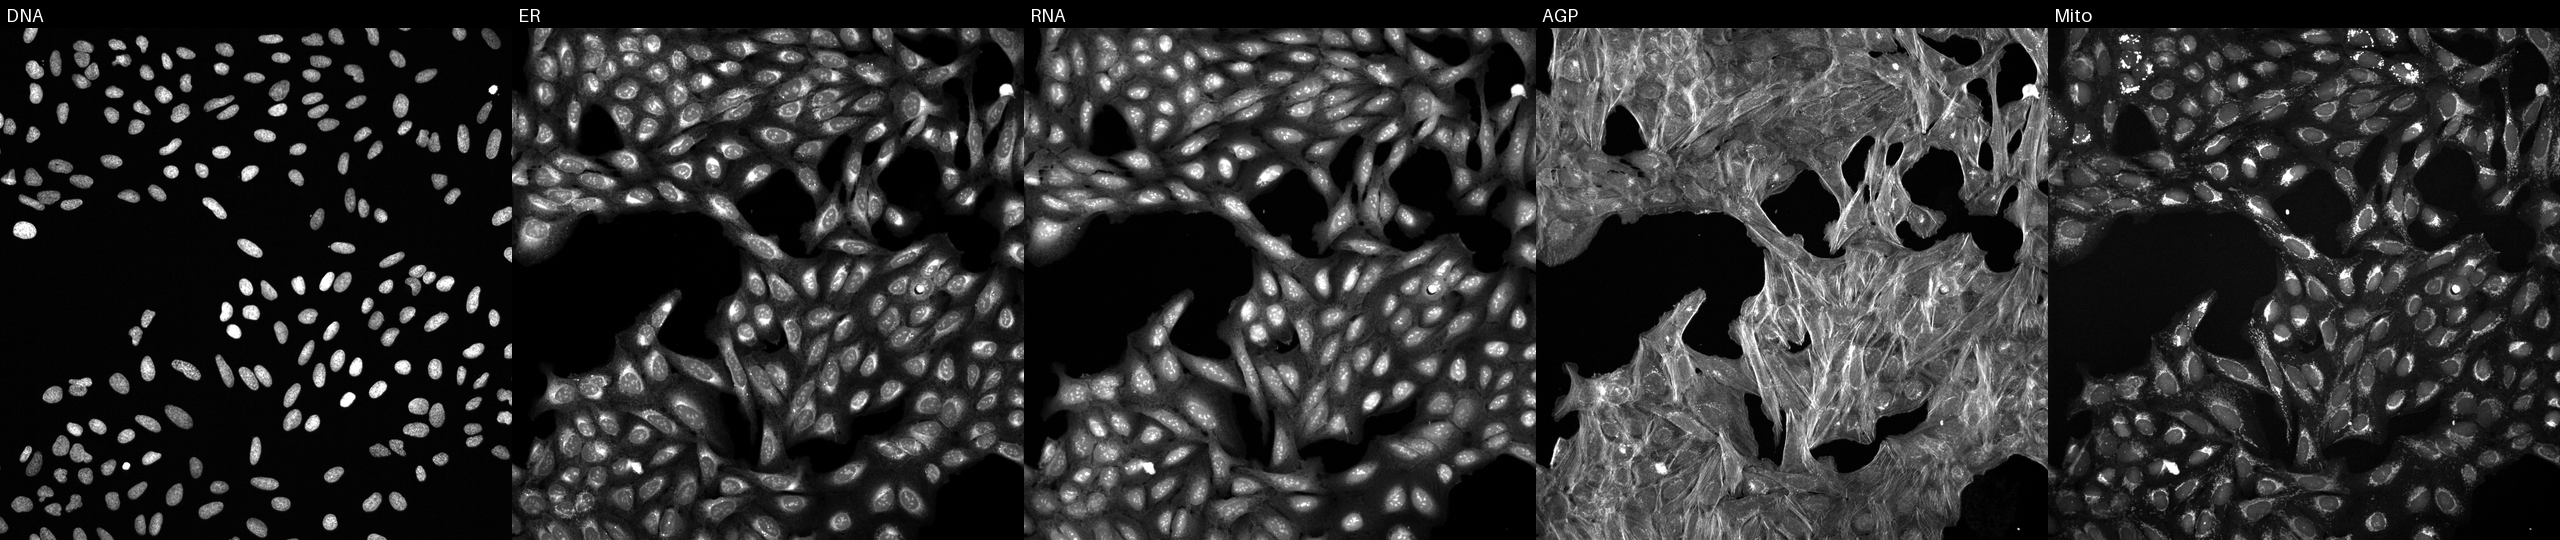
The five panels, left to right, show DNA (nuclei); ER (endoplasmic reticulum); RNA (nucleoli and cytoplasmic RNA); AGP (actin cytoskeleton, Golgi, and plasma membrane); Mito (mitochondria). U2OS osteosarcoma cells exposed to DMSO alone as a negative control (JUMP id JCP2022_033924). Cell Painting assay, JUMP-CP dataset.